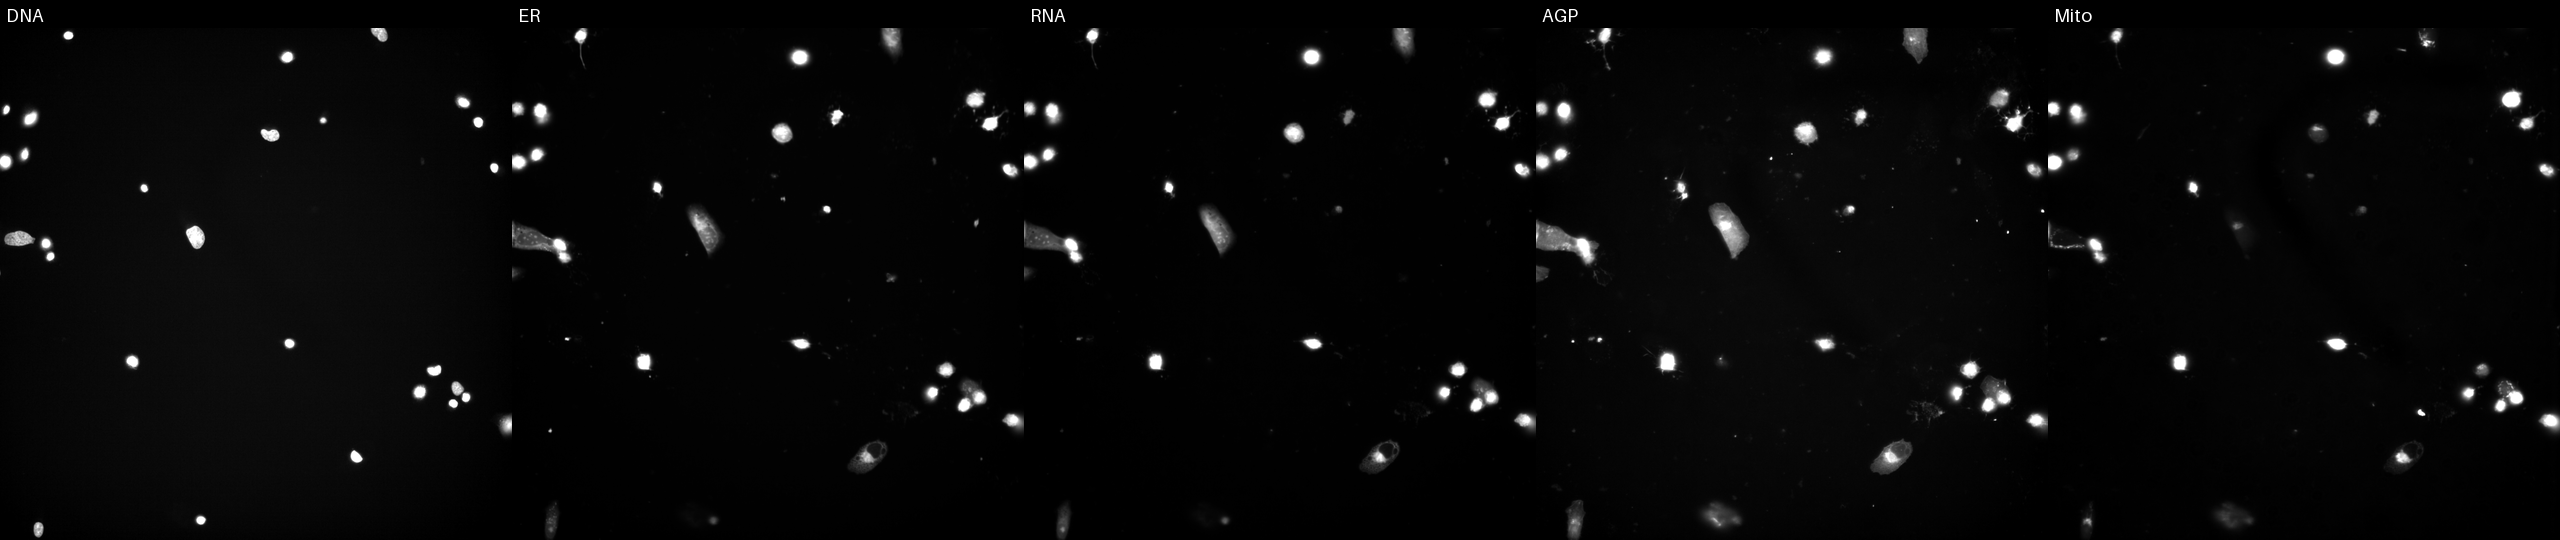
High-content fluorescence microscopy (Cell Painting). Cell line: U2OS. Perturbation: exposed to a small-molecule compound. Panels show, left to right, DNA (nuclei); ER (endoplasmic reticulum); RNA (nucleoli and cytoplasmic RNA); AGP (actin cytoskeleton, Golgi, and plasma membrane); Mito (mitochondria). Source 3, plate JCPQC053, well J02.